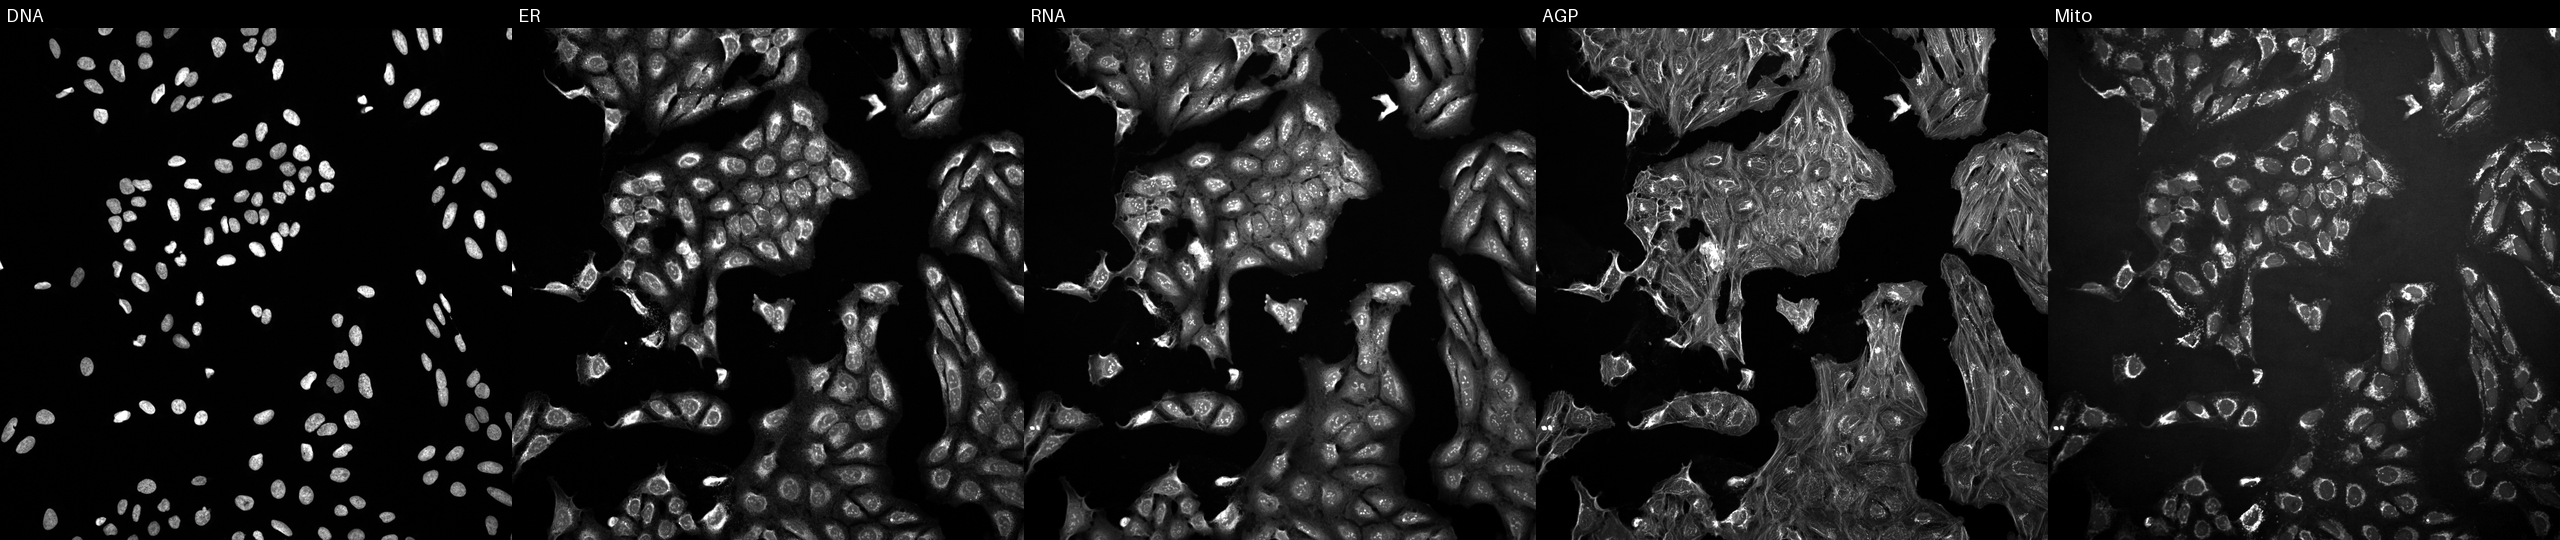
Five-channel Cell Painting image of U2OS cells perturbed with a small-molecule compound. Channels (left→right): DNA, ER, RNA, AGP, and Mito. Source 10, plate Dest210531-152324, well E03.